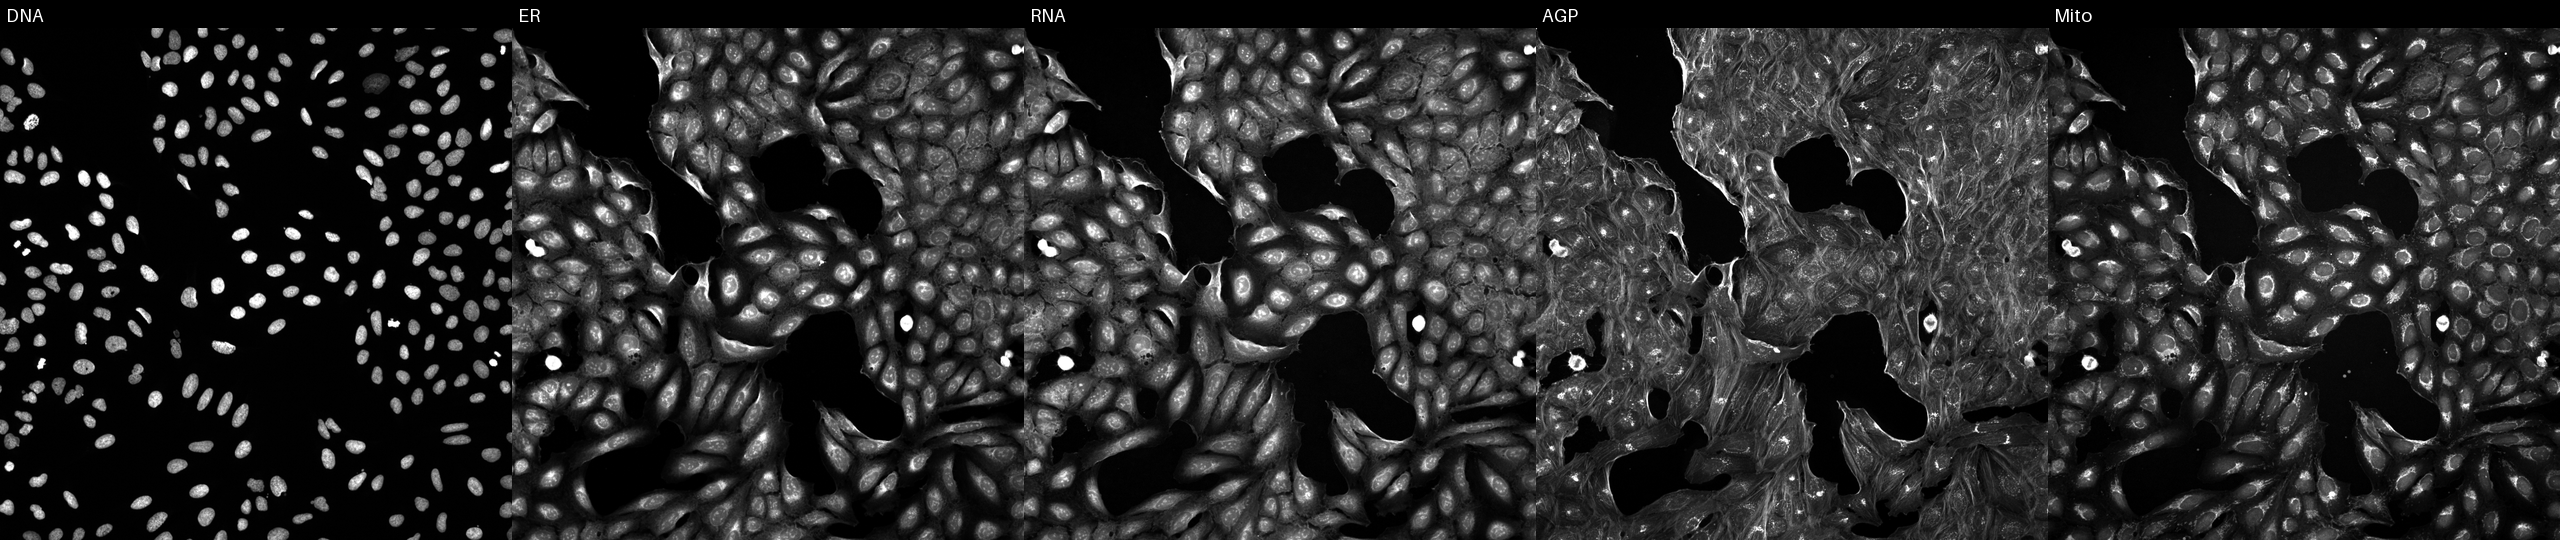
This image strip shows the five Cell Painting channels for a single field of U2OS cells perturbed with a small-molecule compound (InChIKey NDNKNUMSTIMSHQ-UHFFFAOYSA-N) (JUMP id JCP2022_058288). Channels (left→right): Hoechst 33342, concanavalin A, SYTO 14, phalloidin and WGA, MitoTracker.